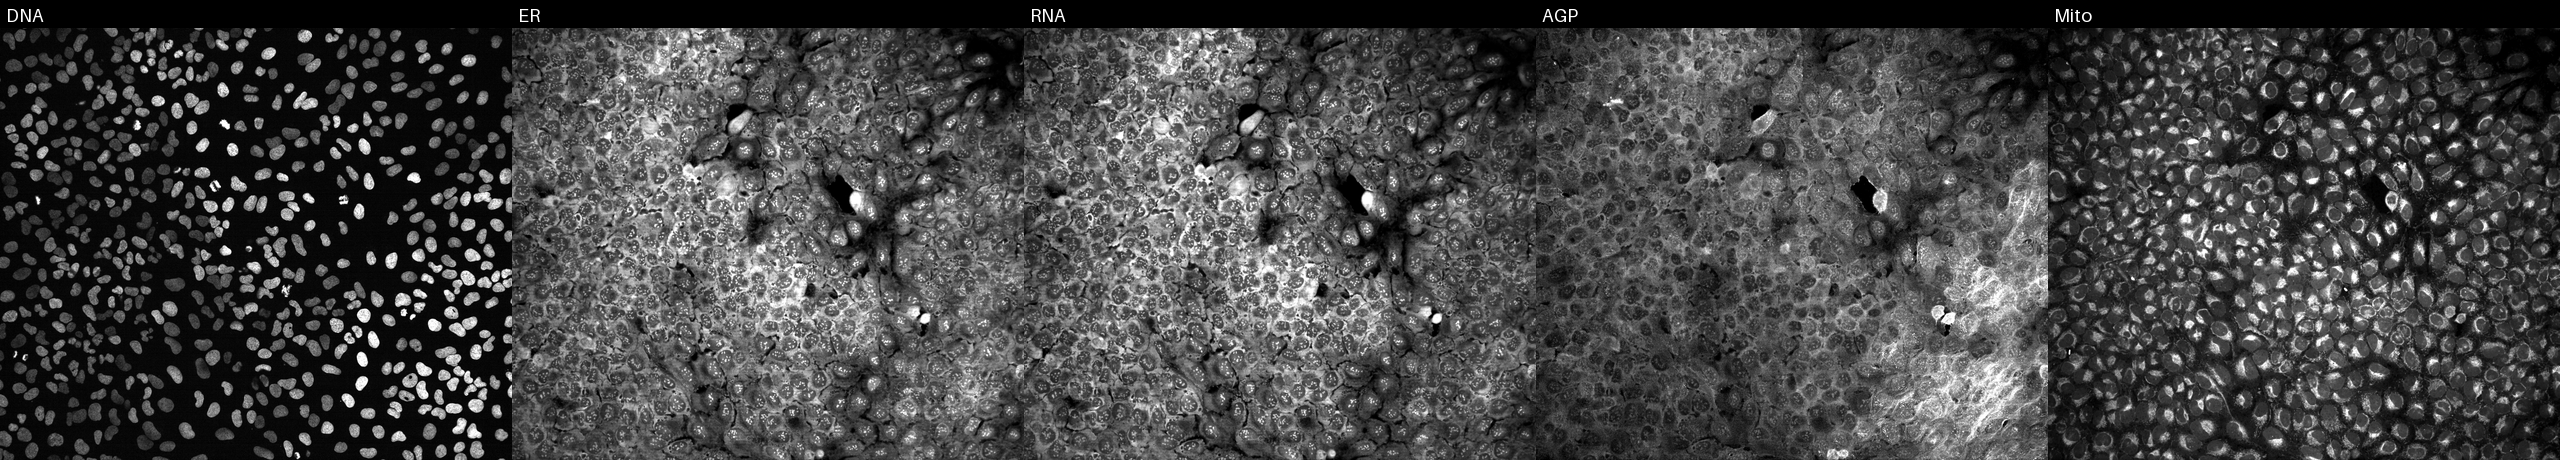
U2OS cells, Cell Painting assay, treated with DMSO vehicle only (negative control). From left to right: Hoechst 33342, concanavalin A, SYTO 14, phalloidin and WGA, MitoTracker. Each panel is percentile-stretched 16-bit fluorescence.